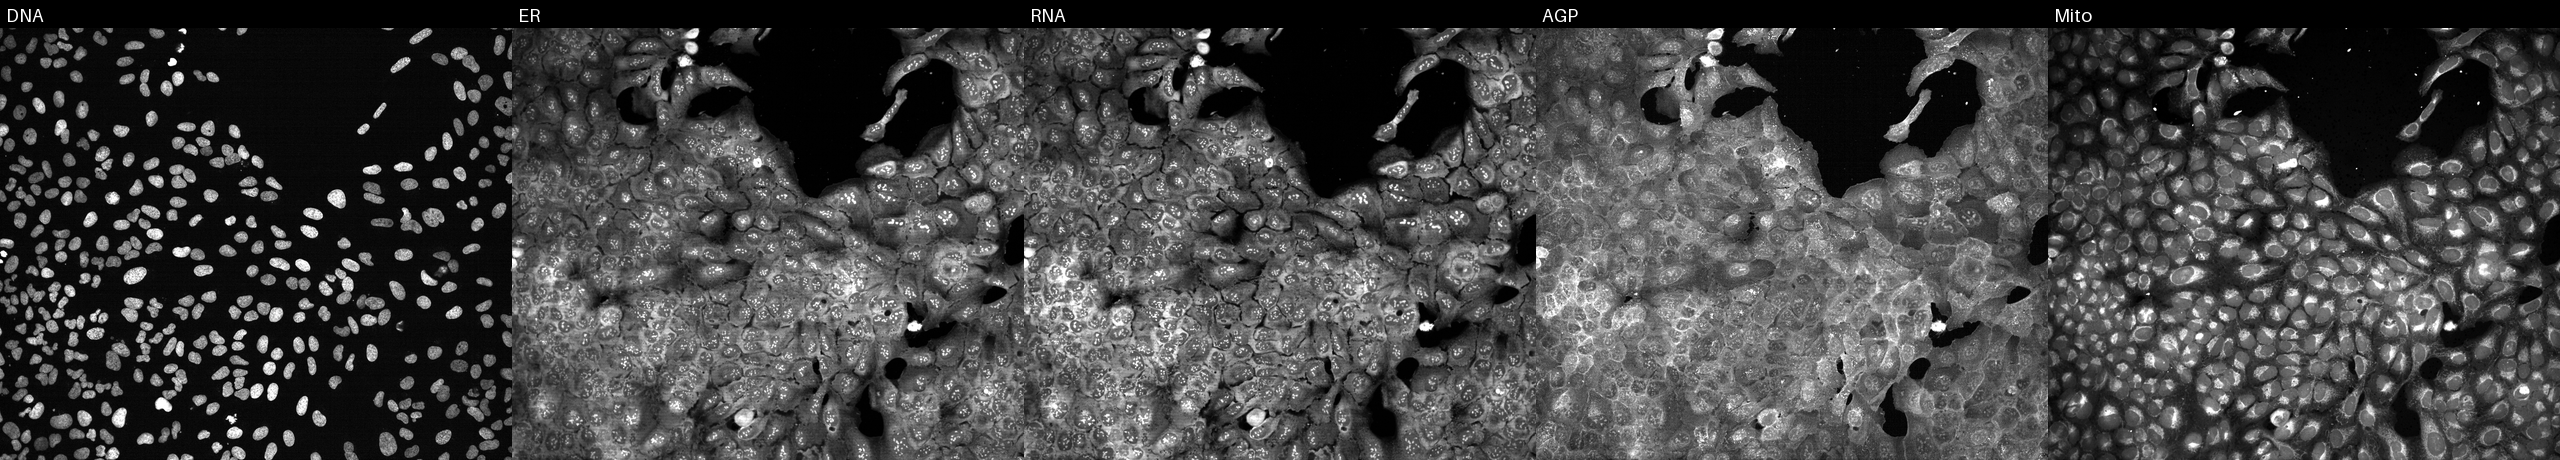
JUMP Cell Painting — CRISPR plate. U2OS cells CRISPR-edited to disrupt SRR. Channels (left→right): Hoechst 33342, concanavalin A, SYTO 14, phalloidin and WGA, MitoTracker. Source 13, plate CP-CC9-R5-01, well F16.